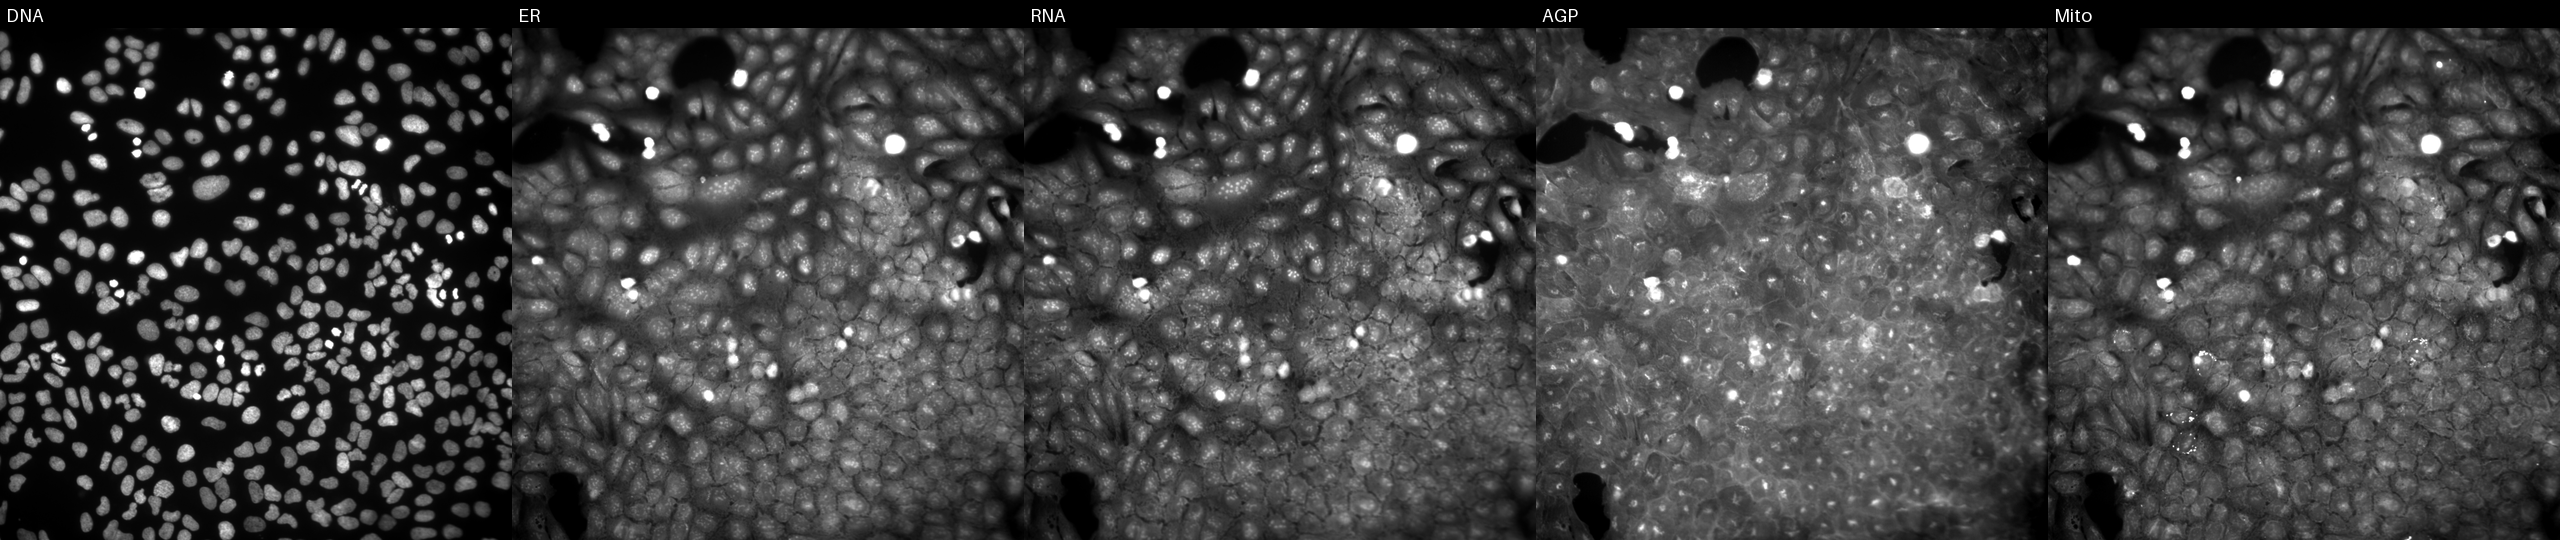
JUMP Cell Painting — COMPOUND plate. U2OS cells exposed to a small-molecule compound (InChIKey XVKYVKUHLSBCQL-UHFFFAOYSA-N) (JUMP id JCP2022_106295). Channels (left→right): Hoechst 33342, concanavalin A, SYTO 14, phalloidin and WGA, MitoTracker. Source 9, plate GR00003382, well AA35.